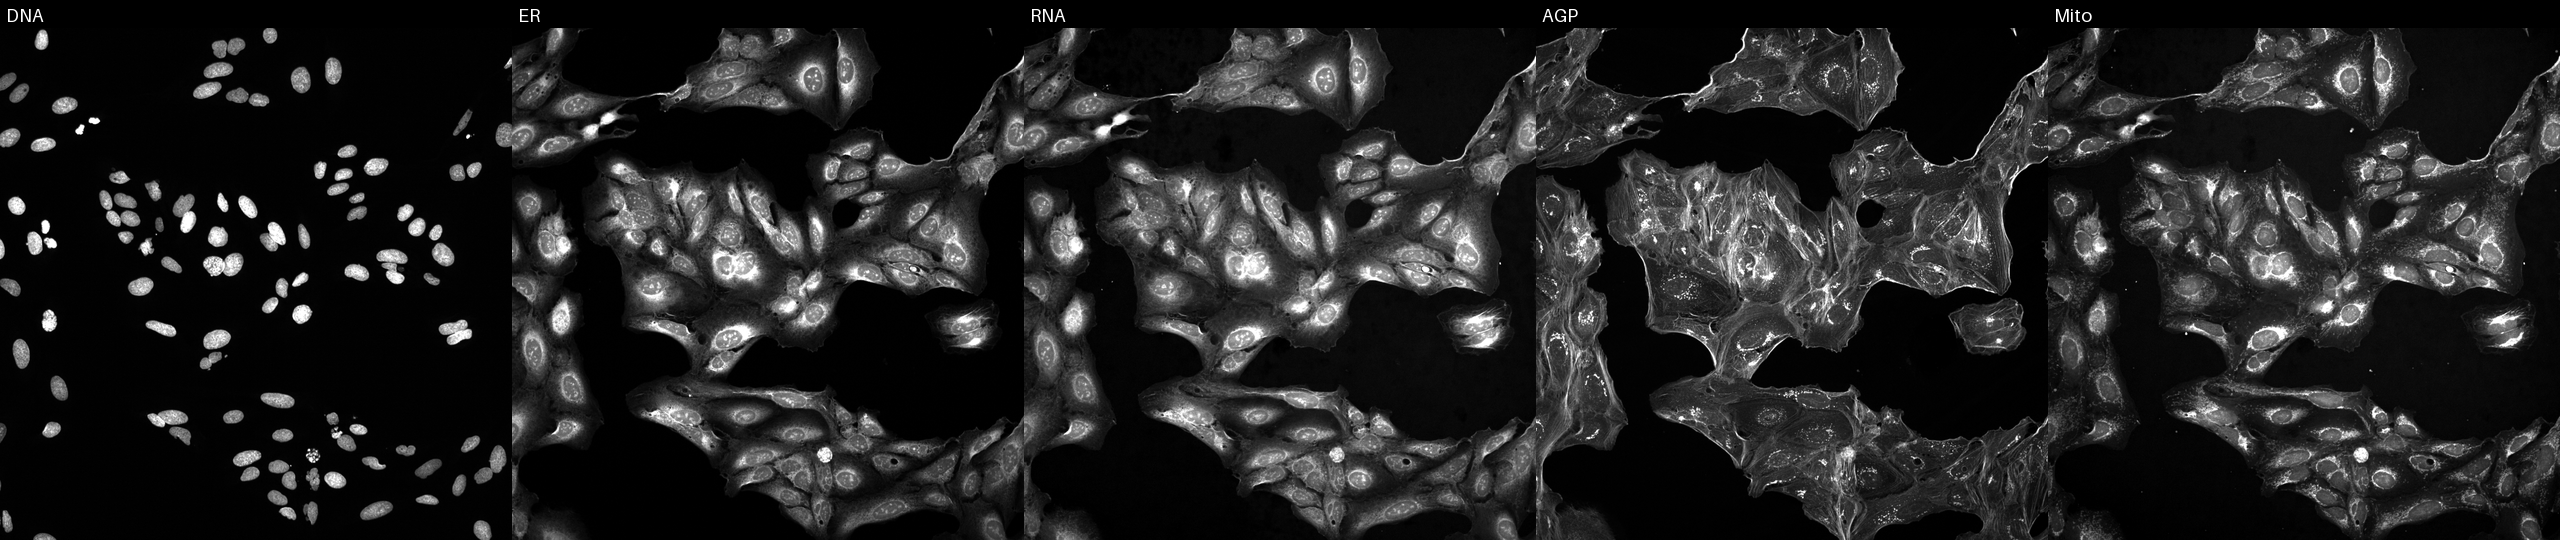
Five-channel Cell Painting image of U2OS cells perturbed with a small-molecule compound (InChIKey RAMROQQYRRQPDL-UHFFFAOYSA-N). Panels show, left to right, Hoechst 33342, concanavalin A, SYTO 14, phalloidin and WGA, MitoTracker.